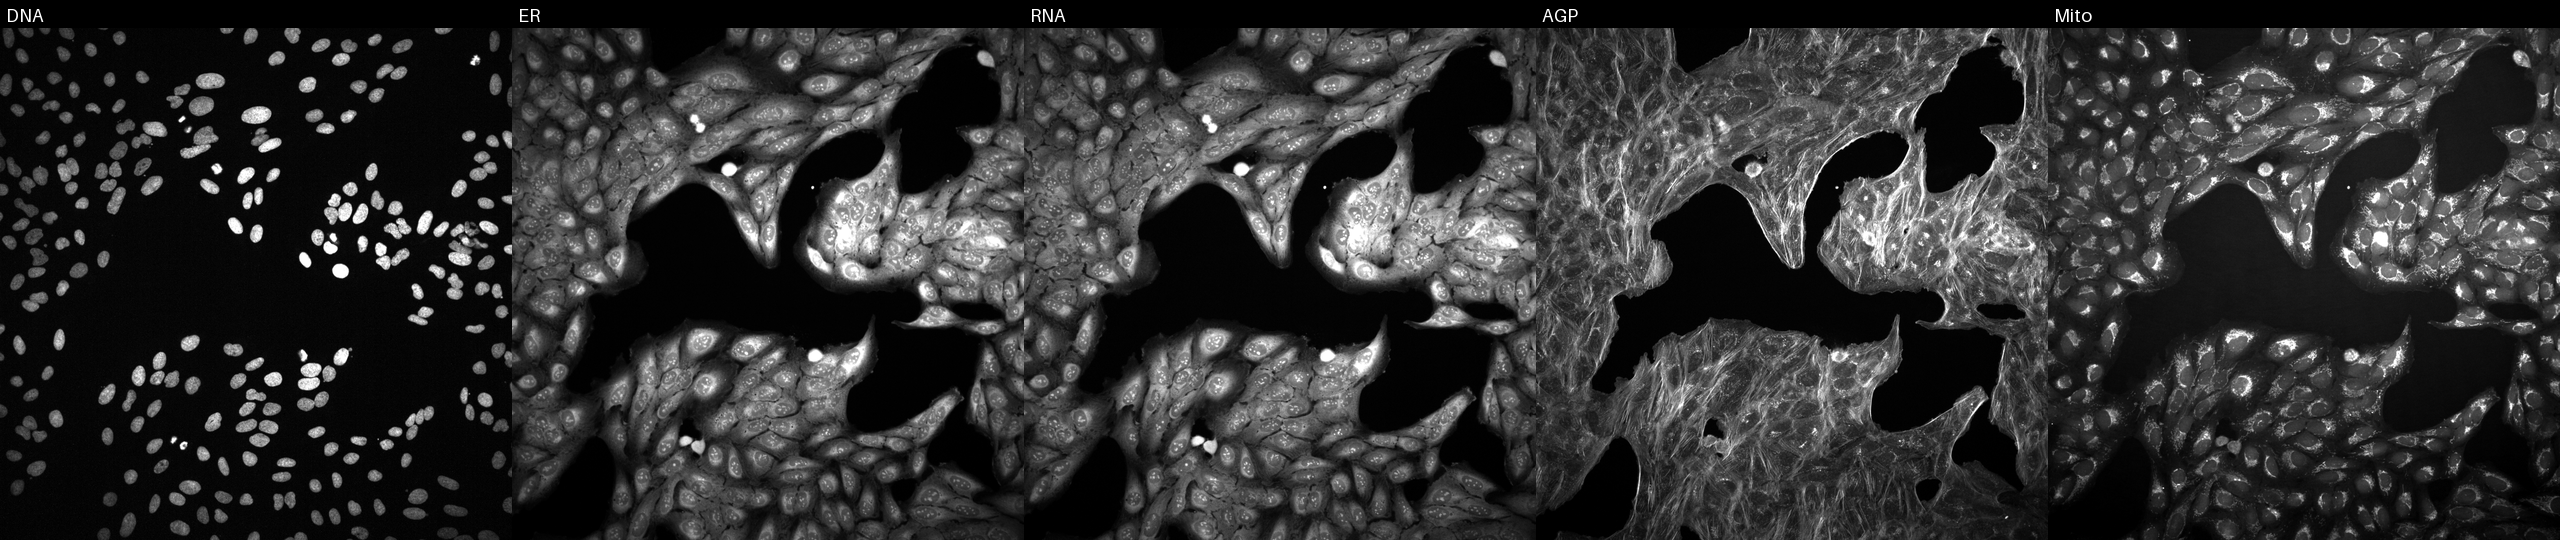
Channels (left→right): Hoechst 33342, concanavalin A, SYTO 14, phalloidin and WGA, MitoTracker. U2OS osteosarcoma cells perturbed with a small-molecule compound (InChIKey UPWGQKDVAURUGE-UHFFFAOYSA-N) (JUMP id JCP2022_090768). Cell Painting assay, JUMP-CP dataset.